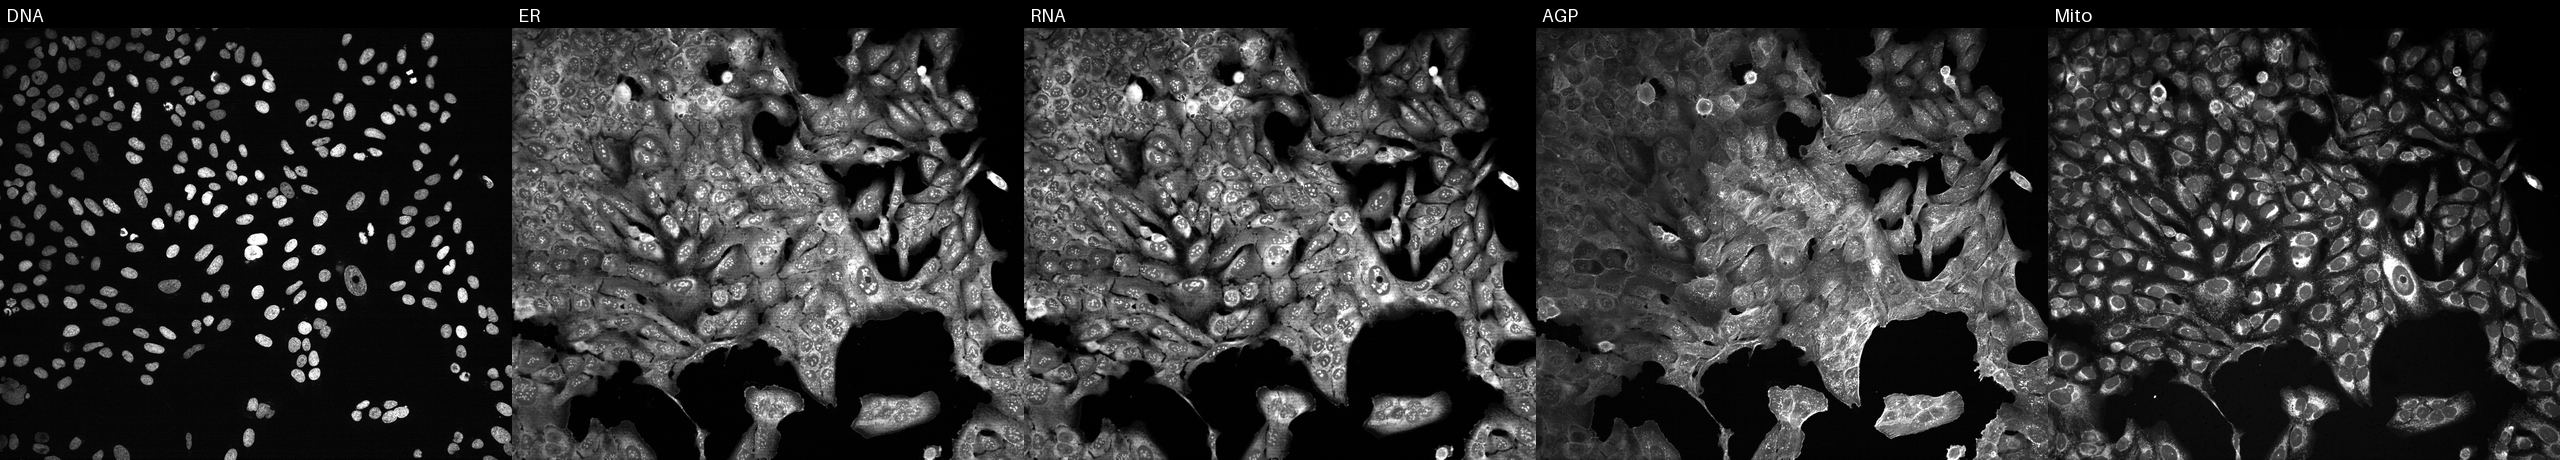
Panels show, left to right, DNA, ER, RNA, AGP, and Mito. U2OS osteosarcoma cells with PRSS58 knocked out by CRISPR. Cell Painting assay, JUMP-CP dataset.